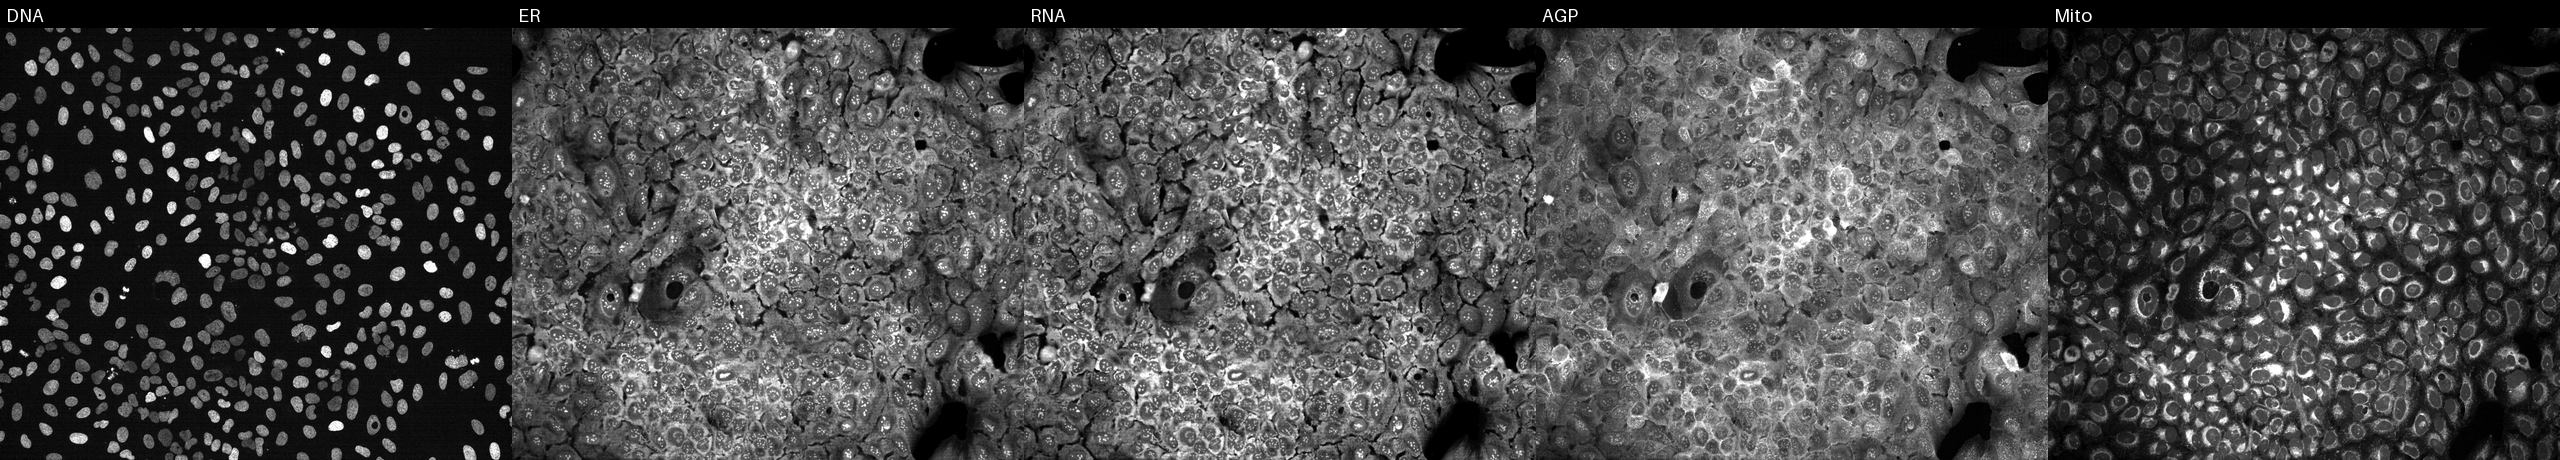
Five-channel Cell Painting image of U2OS cells CRISPR-edited to disrupt EIF6. The five panels, left to right, show DNA (nuclei); ER (endoplasmic reticulum); RNA (nucleoli and cytoplasmic RNA); AGP (actin cytoskeleton, Golgi, and plasma membrane); Mito (mitochondria). Source 13, plate CP-CC9-R4-03, well E19.